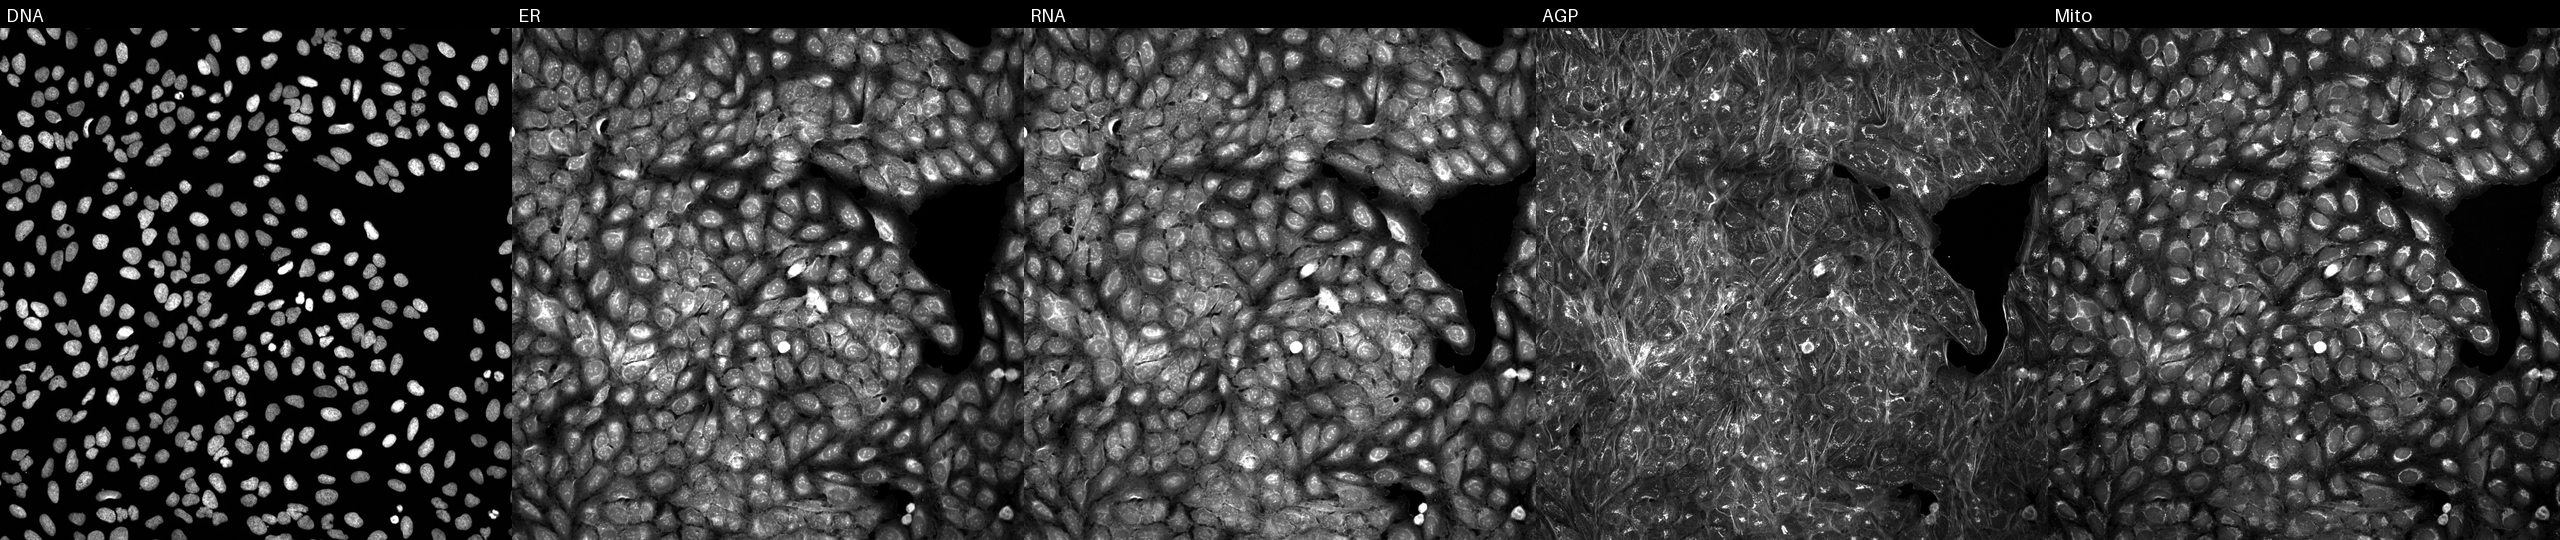
The five panels, left to right, show DNA, ER, RNA, AGP, and Mito. U2OS osteosarcoma cells perturbed with a small-molecule compound (InChIKey CEBUESRQDJNXRJ-UHFFFAOYSA-N) (JUMP id JCP2022_010526). Cell Painting assay, JUMP-CP dataset.